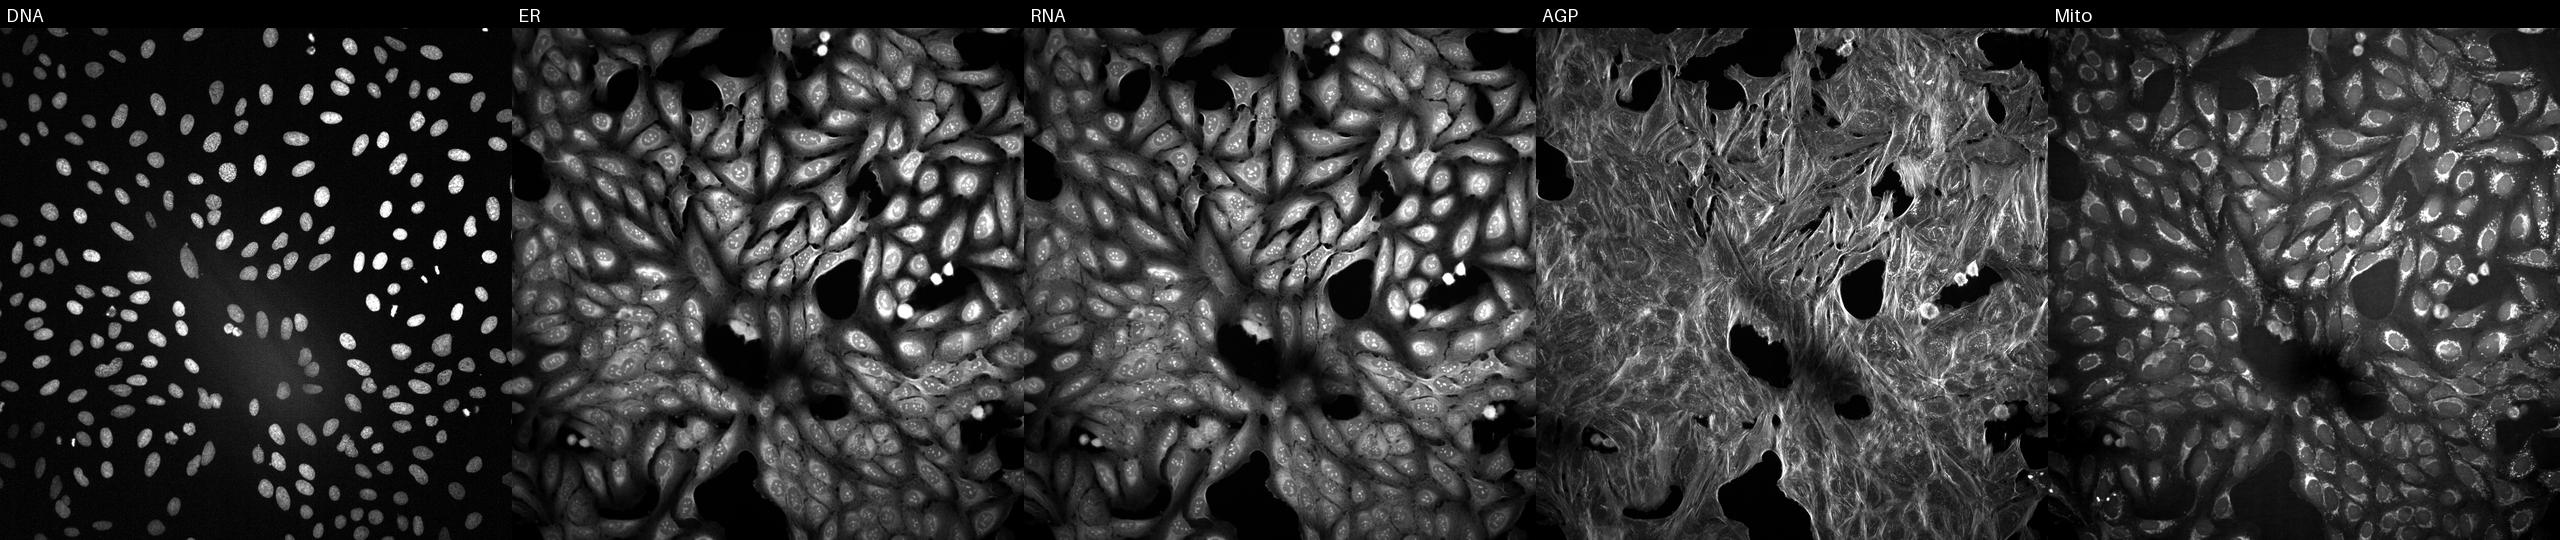
High-content fluorescence microscopy (Cell Painting). Cell line: U2OS. Perturbation: treated with DMSO vehicle only (negative control). Panels show, left to right, Hoechst 33342, concanavalin A, SYTO 14, phalloidin and WGA, MitoTracker.